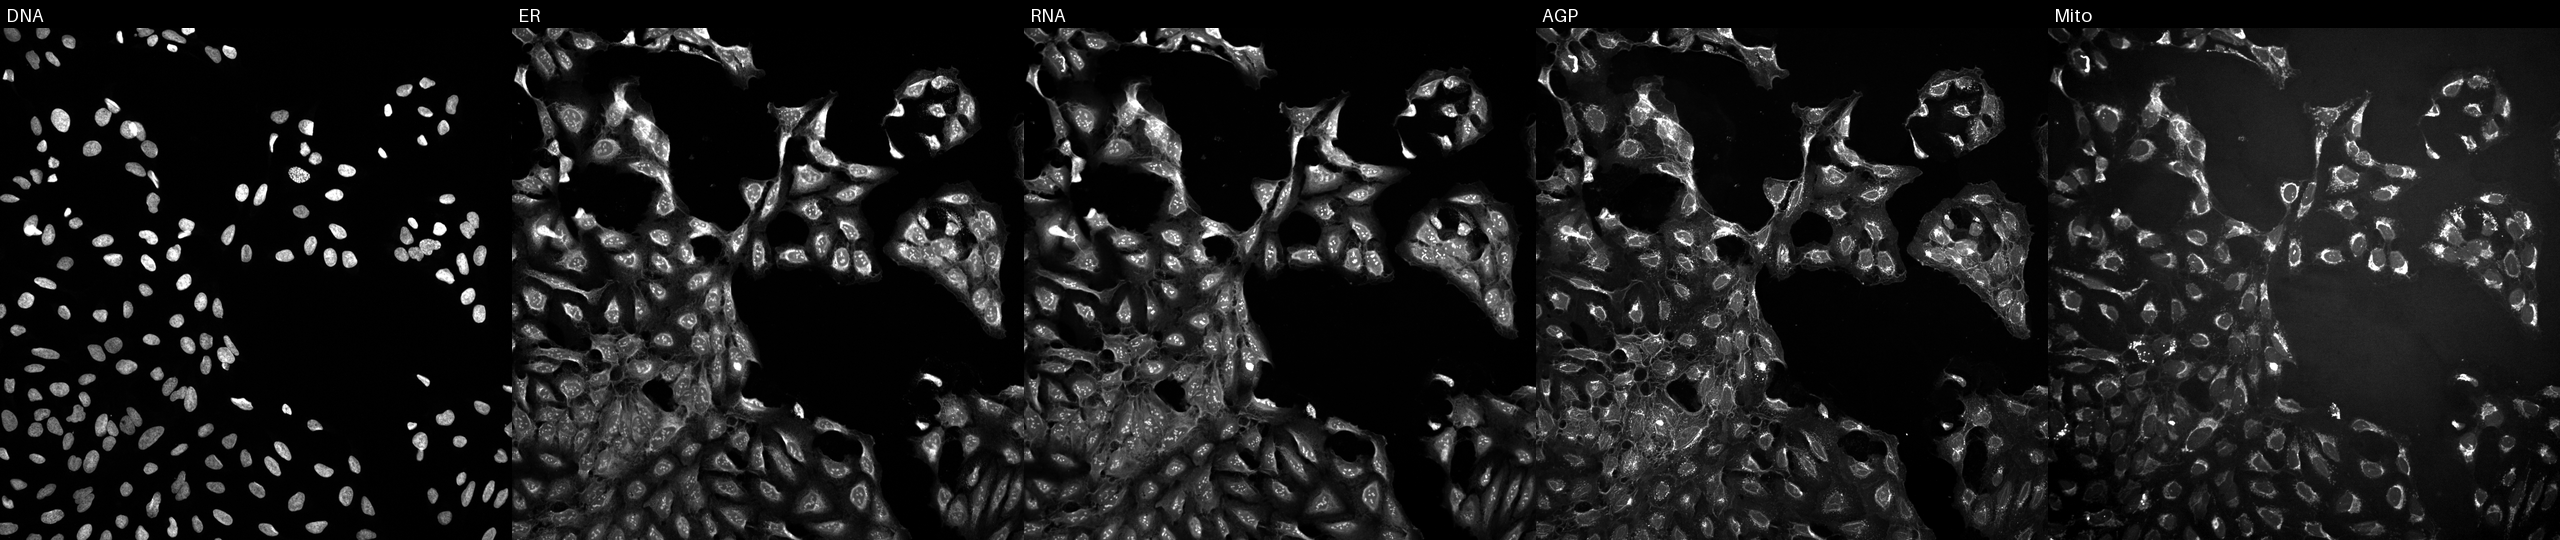
High-content fluorescence microscopy (Cell Painting). Cell line: U2OS. Perturbation: treated with a small-molecule compound (InChIKey LPEPZBJOKDYZAD-UHFFFAOYSA-N) [SMILES: O=C(O)c1ccccc1Nc1cccc(C(F)(F)F)c1] (JUMP id JCP2022_050861). The five panels, left to right, show DNA, ER, RNA, AGP, and Mito. Source 10, plate Dest210803-153958, well A08.